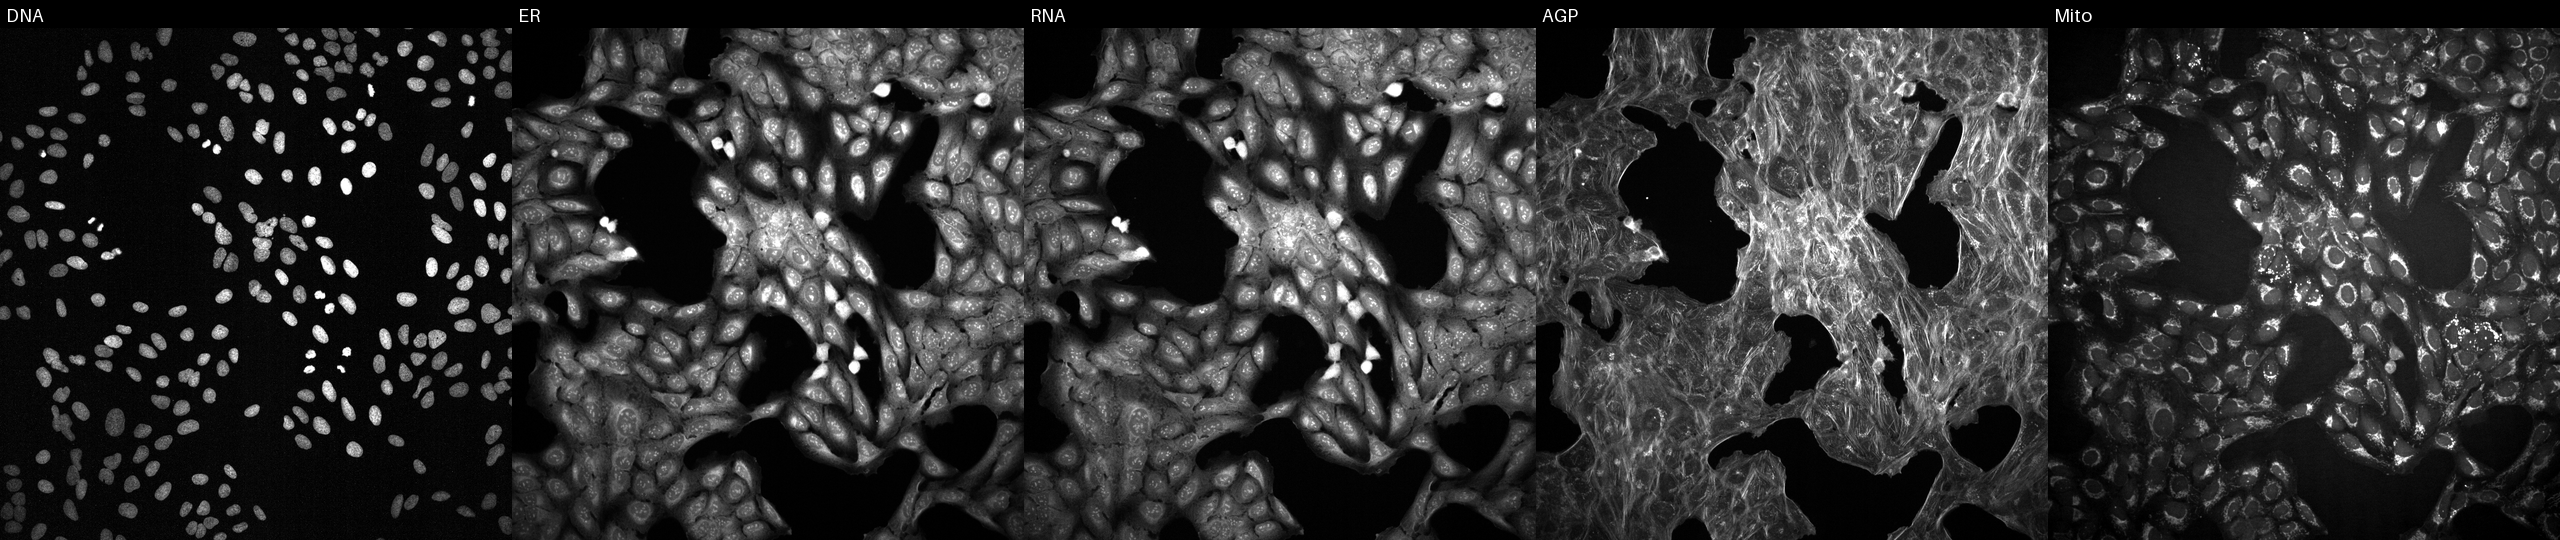
Five-channel Cell Painting image of U2OS cells treated with a small-molecule compound (InChIKey CKTSBUTUHBMZGZ-UHFFFAOYSA-N) [SMILES: N=c1ccn(C2CC(O)C(CO)O2)c(=O)[nH]1]. The five panels, left to right, show Hoechst 33342, concanavalin A, SYTO 14, phalloidin and WGA, MitoTracker. Source 2, plate 1053599503, well I13.